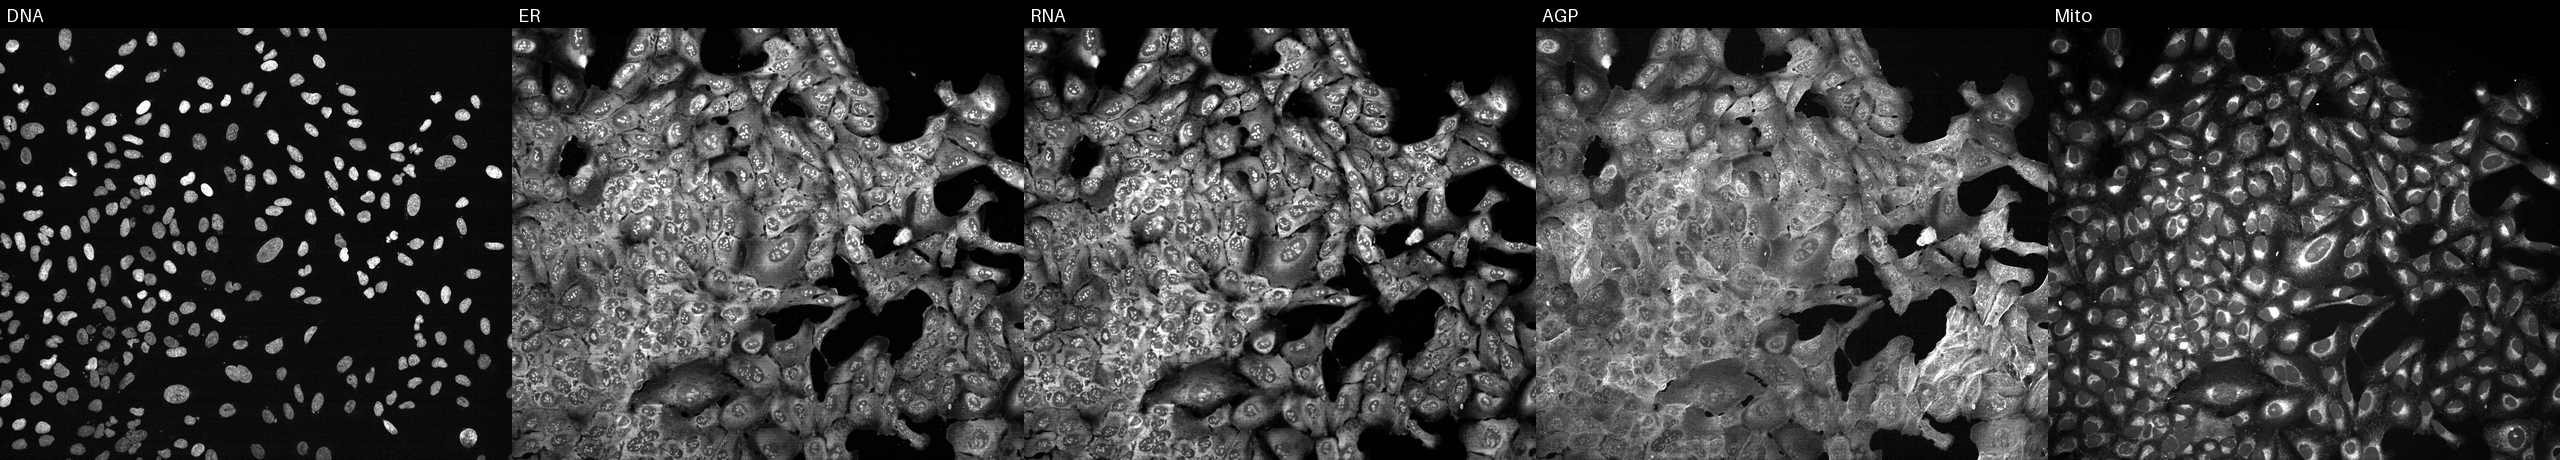
Five-channel Cell Painting image of U2OS cells CRISPR-edited to disrupt AMDHD2. Panels show, left to right, DNA (nuclei); ER (endoplasmic reticulum); RNA (nucleoli and cytoplasmic RNA); AGP (actin cytoskeleton, Golgi, and plasma membrane); Mito (mitochondria). Source 13, plate CP-CC9-R2-01, well O08.